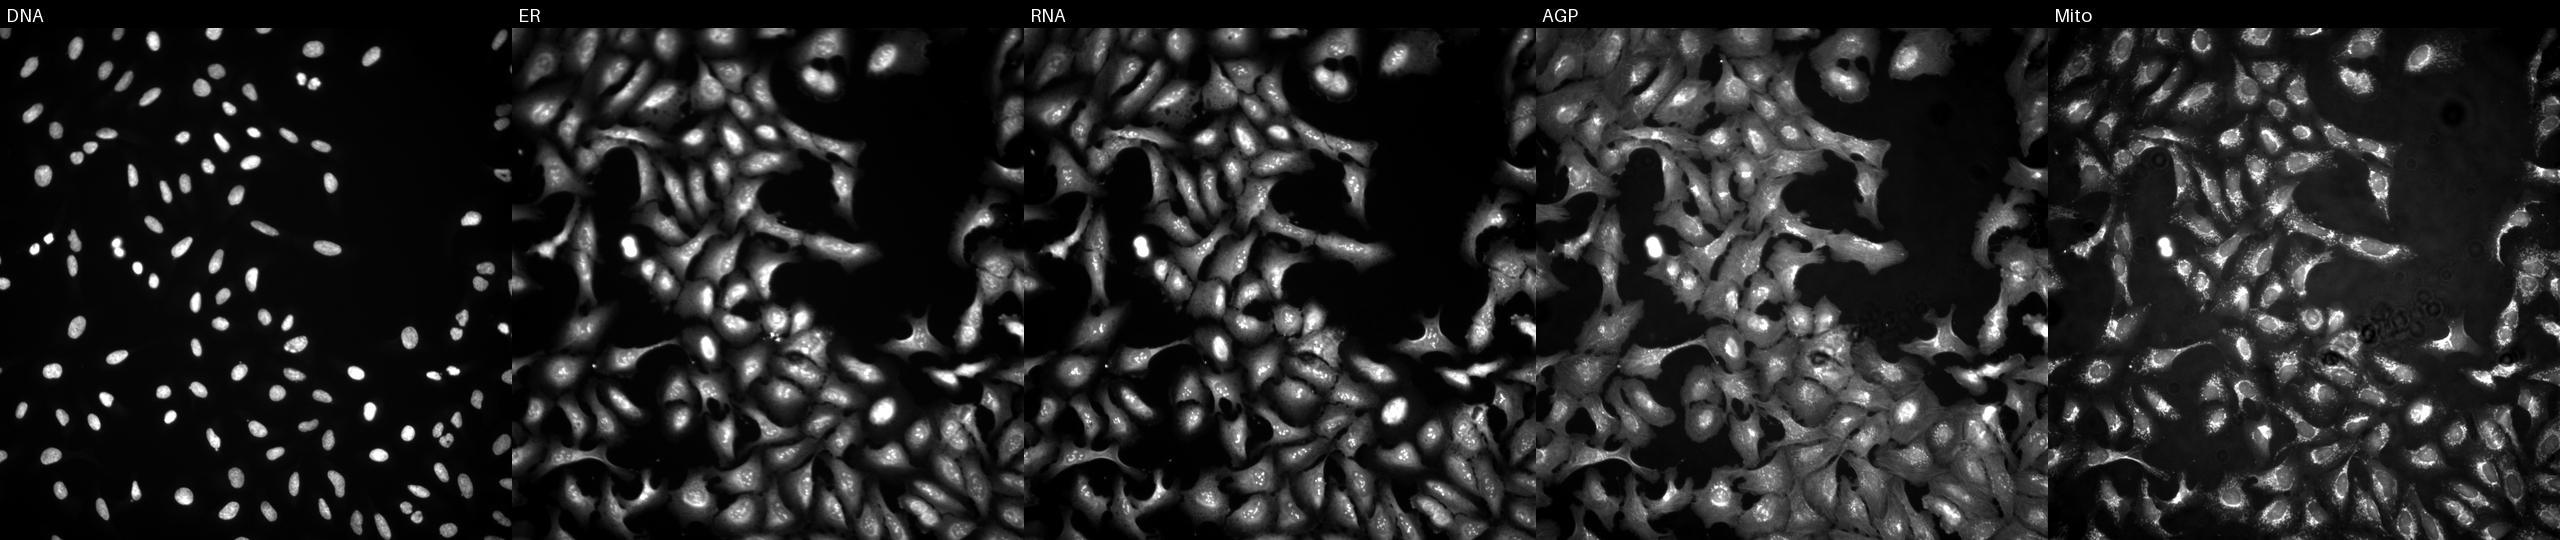
Five-channel Cell Painting image of U2OS cells with DPP7 overexpressed (ORF) (JUMP id JCP2022_907620). From left to right: DNA, ER, RNA, AGP, and Mito.